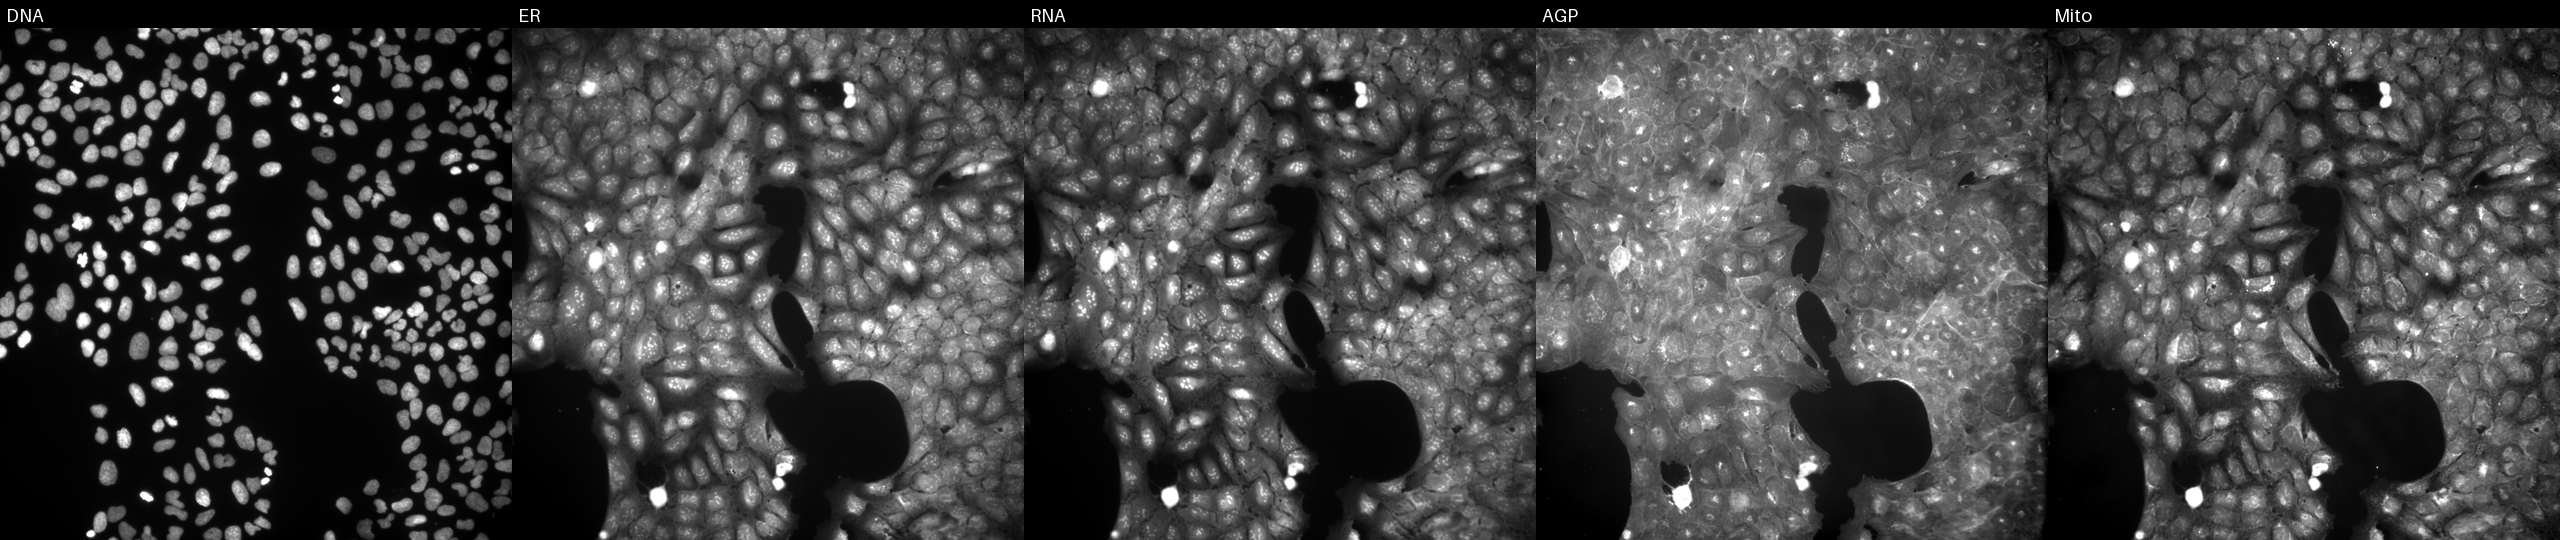
This image strip shows the five Cell Painting channels for a single field of U2OS cells exposed to a small-molecule compound (InChIKey ASZBWJQBOKYYNH-UHFFFAOYSA-N) (JUMP id JCP2022_003648). Channels (left→right): Hoechst 33342, concanavalin A, SYTO 14, phalloidin and WGA, MitoTracker.